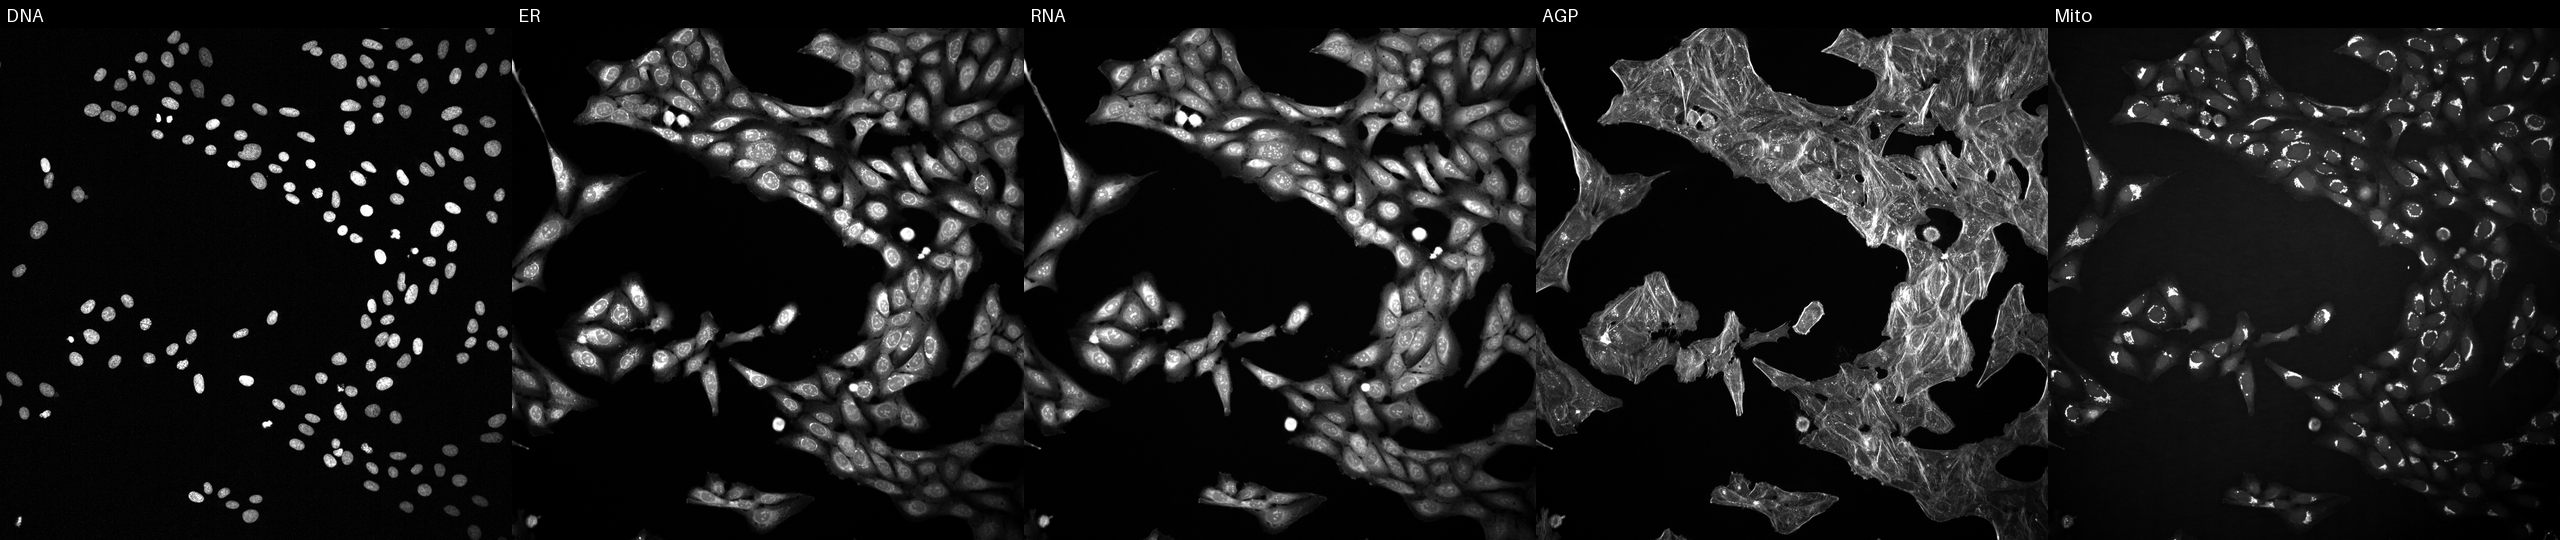
Five-channel Cell Painting image of U2OS cells exposed to a small-molecule compound (InChIKey OXQMCAGYCJJWOZ-UHFFFAOYSA-N) [SMILES: Cc1cccc(N2CCN(C(=O)c3ccc(Cn4cc(Br)cn4)o3)CC2)c1C] (JUMP id JCP2022_066807). Channels (left→right): DNA, ER, RNA, AGP, and Mito. Source 2, plate 1053601763, well E22.